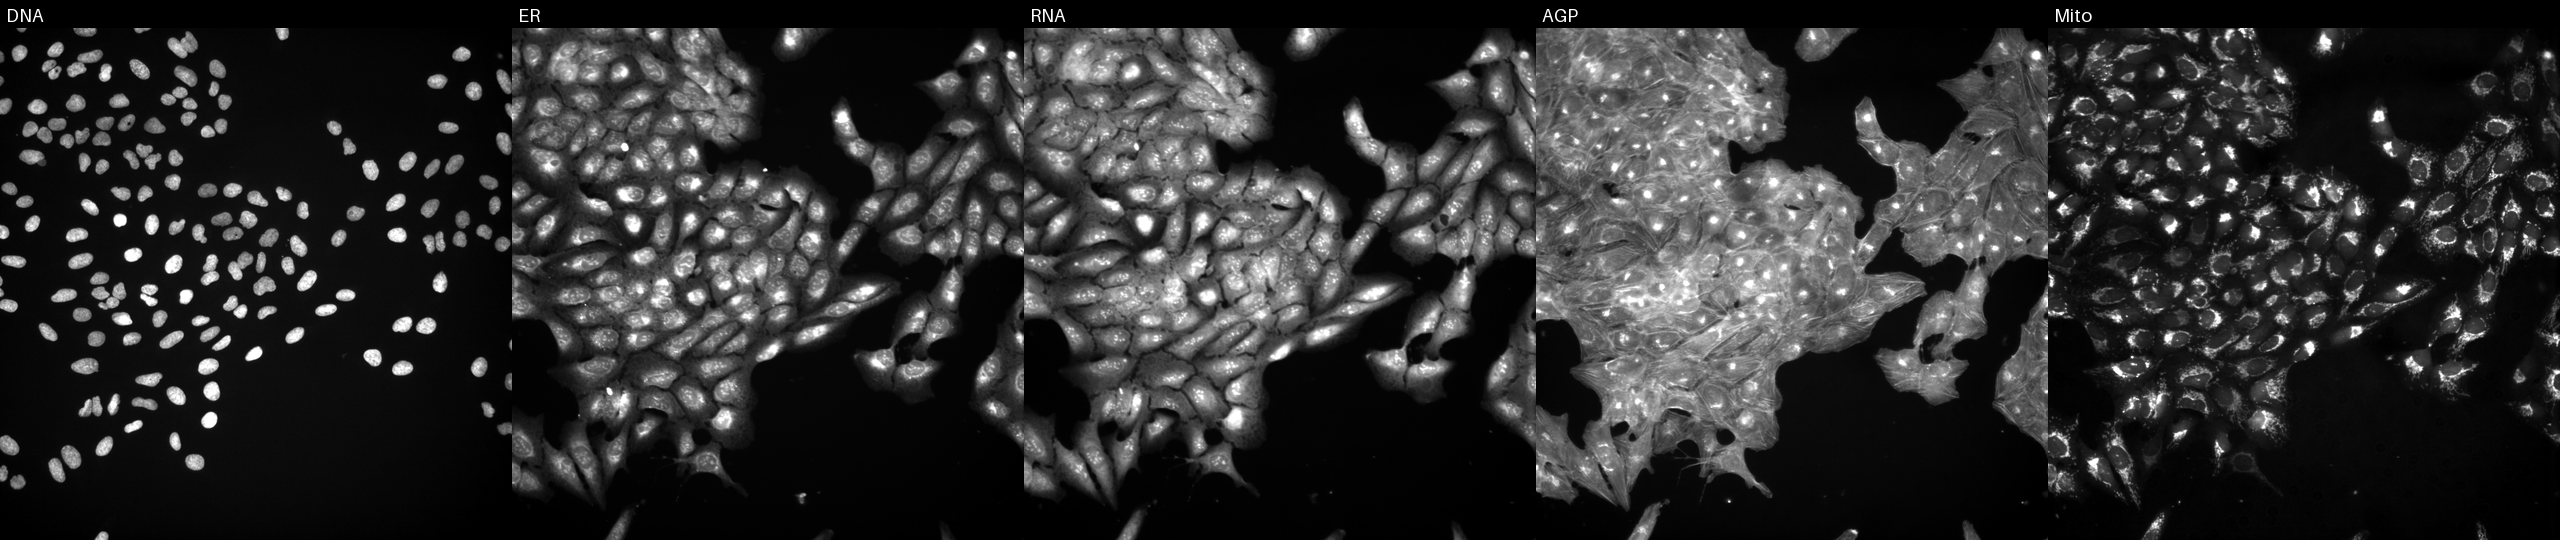
JUMP Cell Painting — TARGET2 plate. U2OS cells perturbed with a small-molecule compound (JUMP id JCP2022_071733). Panels show, left to right, Hoechst 33342, concanavalin A, SYTO 14, phalloidin and WGA, MitoTracker. Source 3, plate JCPQC053, well J11.